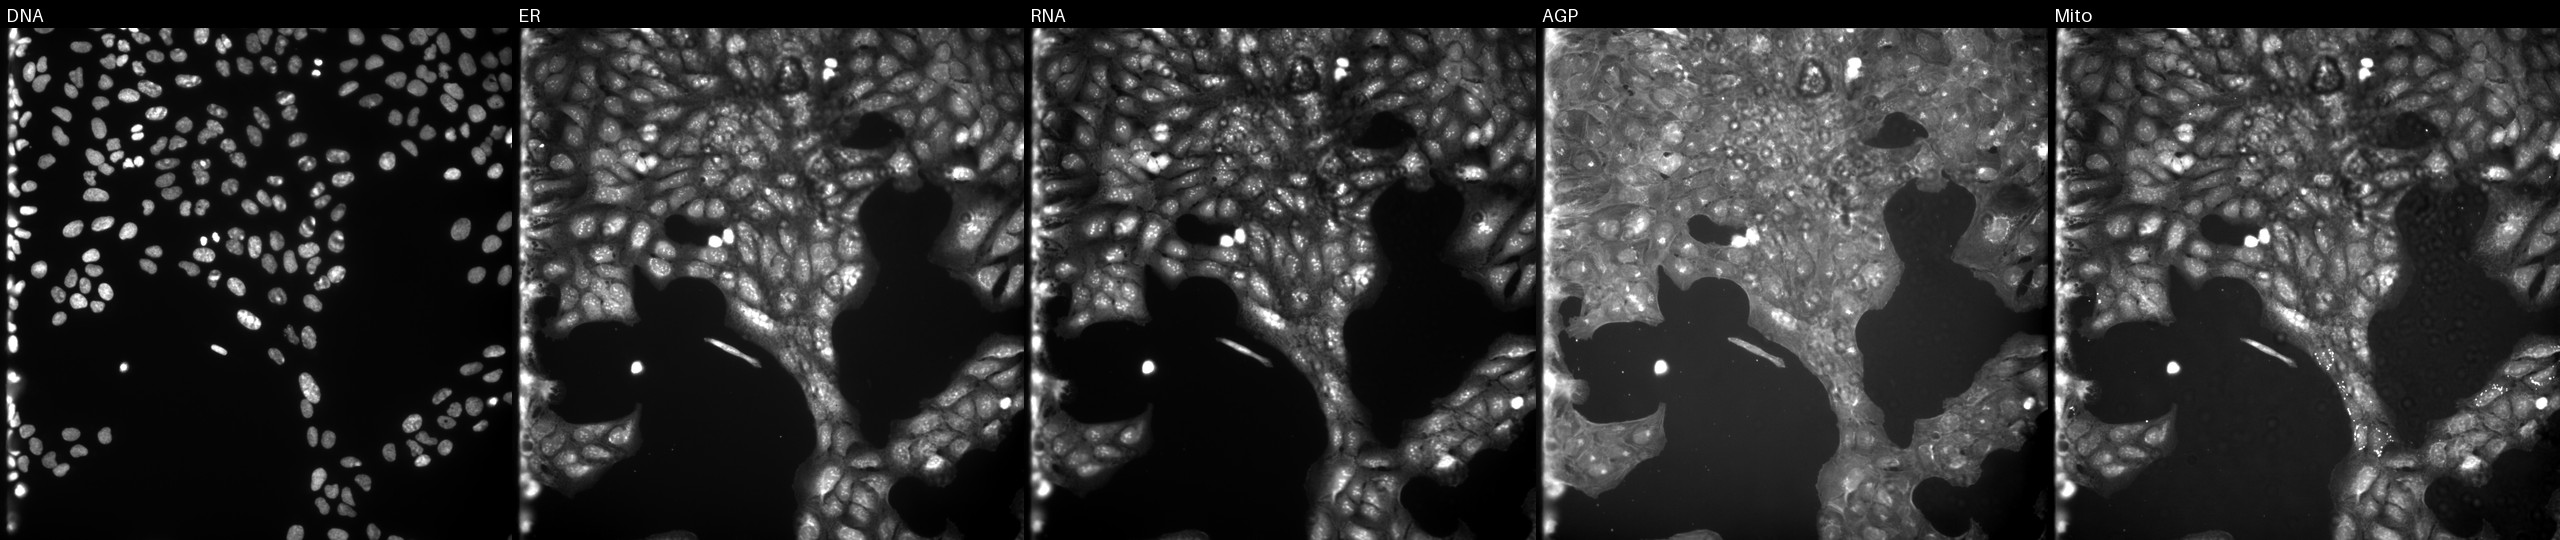
Five-channel Cell Painting image of U2OS cells perturbed with a small-molecule compound (InChIKey MIEKHSMUGGQNQR-UHFFFAOYSA-N) (JUMP id JCP2022_054327). Channels (left→right): Hoechst 33342, concanavalin A, SYTO 14, phalloidin and WGA, MitoTracker. Source 9, plate GR00003382, well B19.